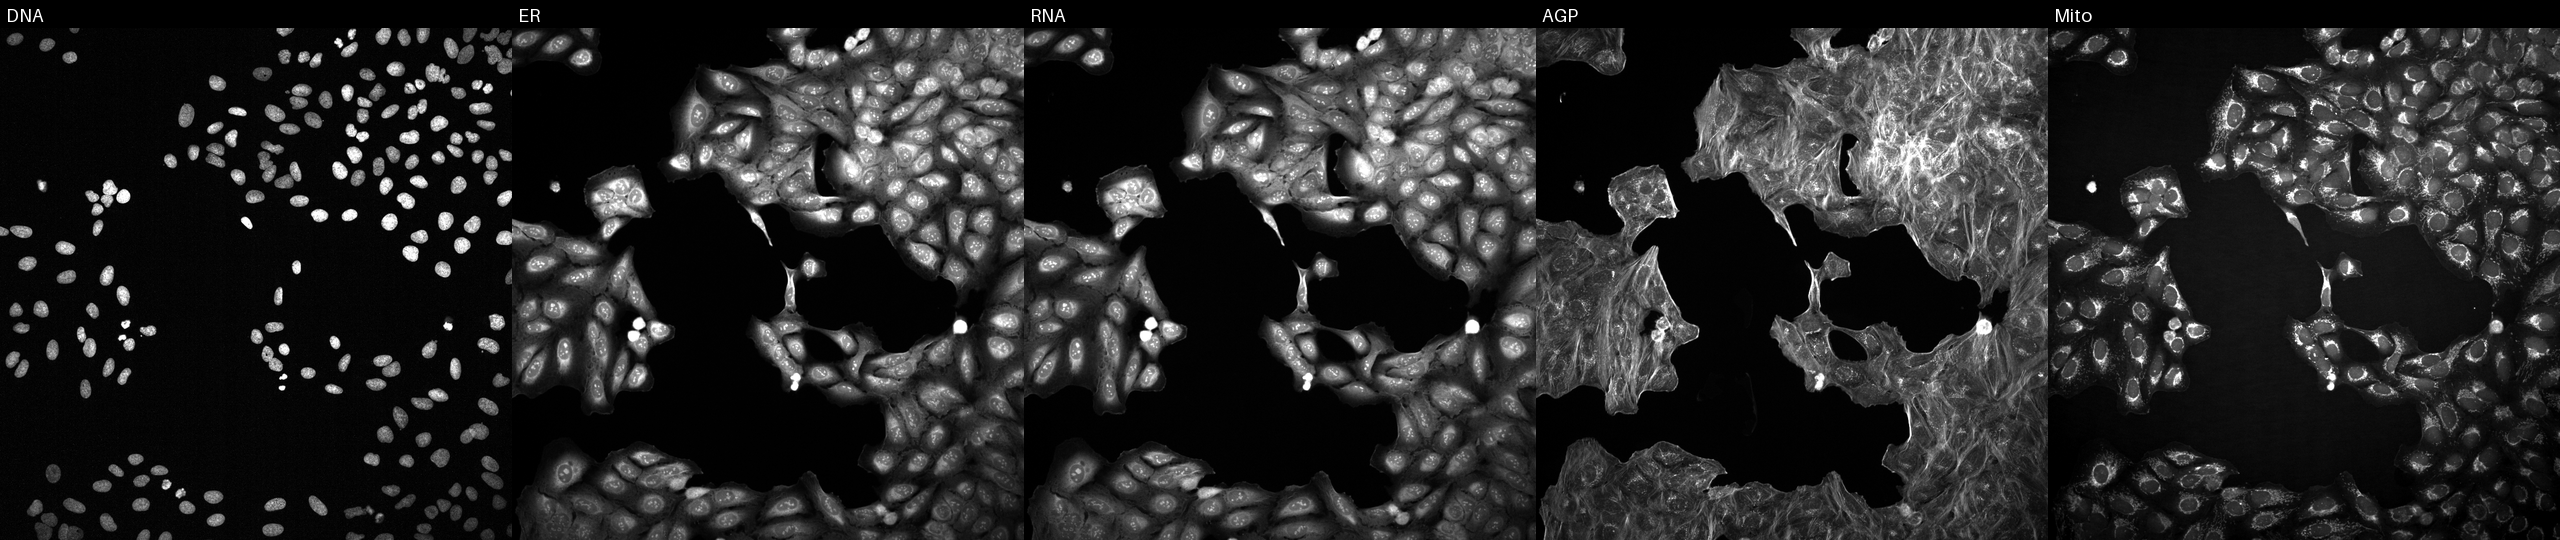
High-content fluorescence microscopy (Cell Painting). Cell line: U2OS. Perturbation: with an unidentified perturbation (not annotated in JUMP metadata). The five panels, left to right, show DNA (nuclei); ER (endoplasmic reticulum); RNA (nucleoli and cytoplasmic RNA); AGP (actin cytoskeleton, Golgi, and plasma membrane); Mito (mitochondria).